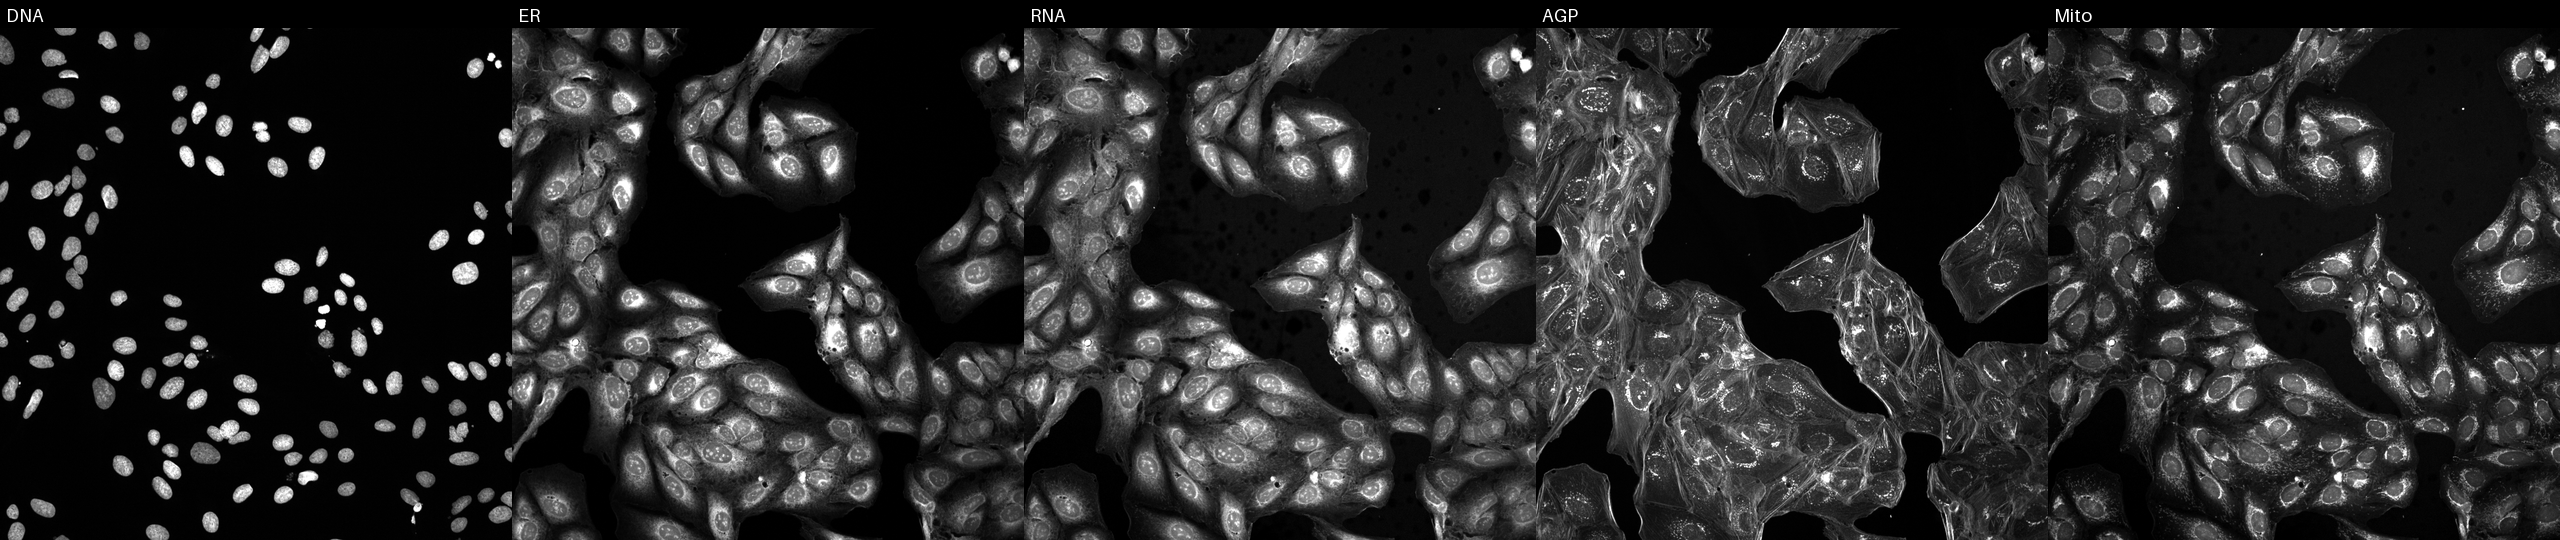
High-content fluorescence microscopy (Cell Painting). Cell line: U2OS. Perturbation: perturbed with a small-molecule compound (InChIKey RAMROQQYRRQPDL-UHFFFAOYSA-N) (JUMP id JCP2022_077089). Channels (left→right): DNA, ER, RNA, AGP, and Mito.